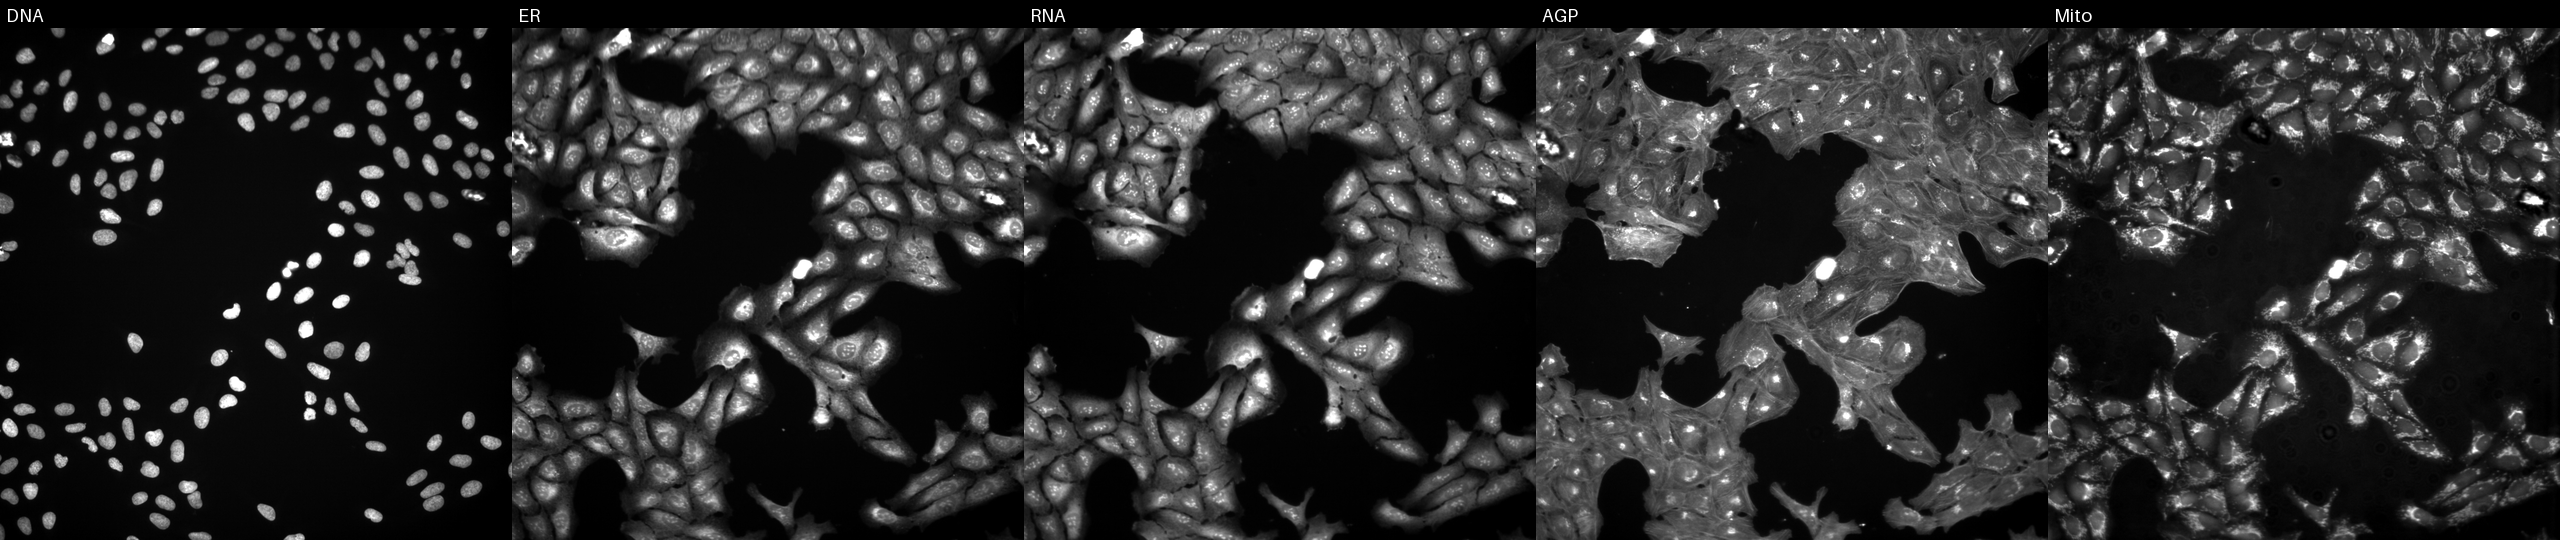
Five-channel Cell Painting image of U2OS cells treated with a small-molecule compound (InChIKey PMJFRWYKFAUWHA-UHFFFAOYSA-N). From left to right: DNA, ER, RNA, AGP, and Mito.